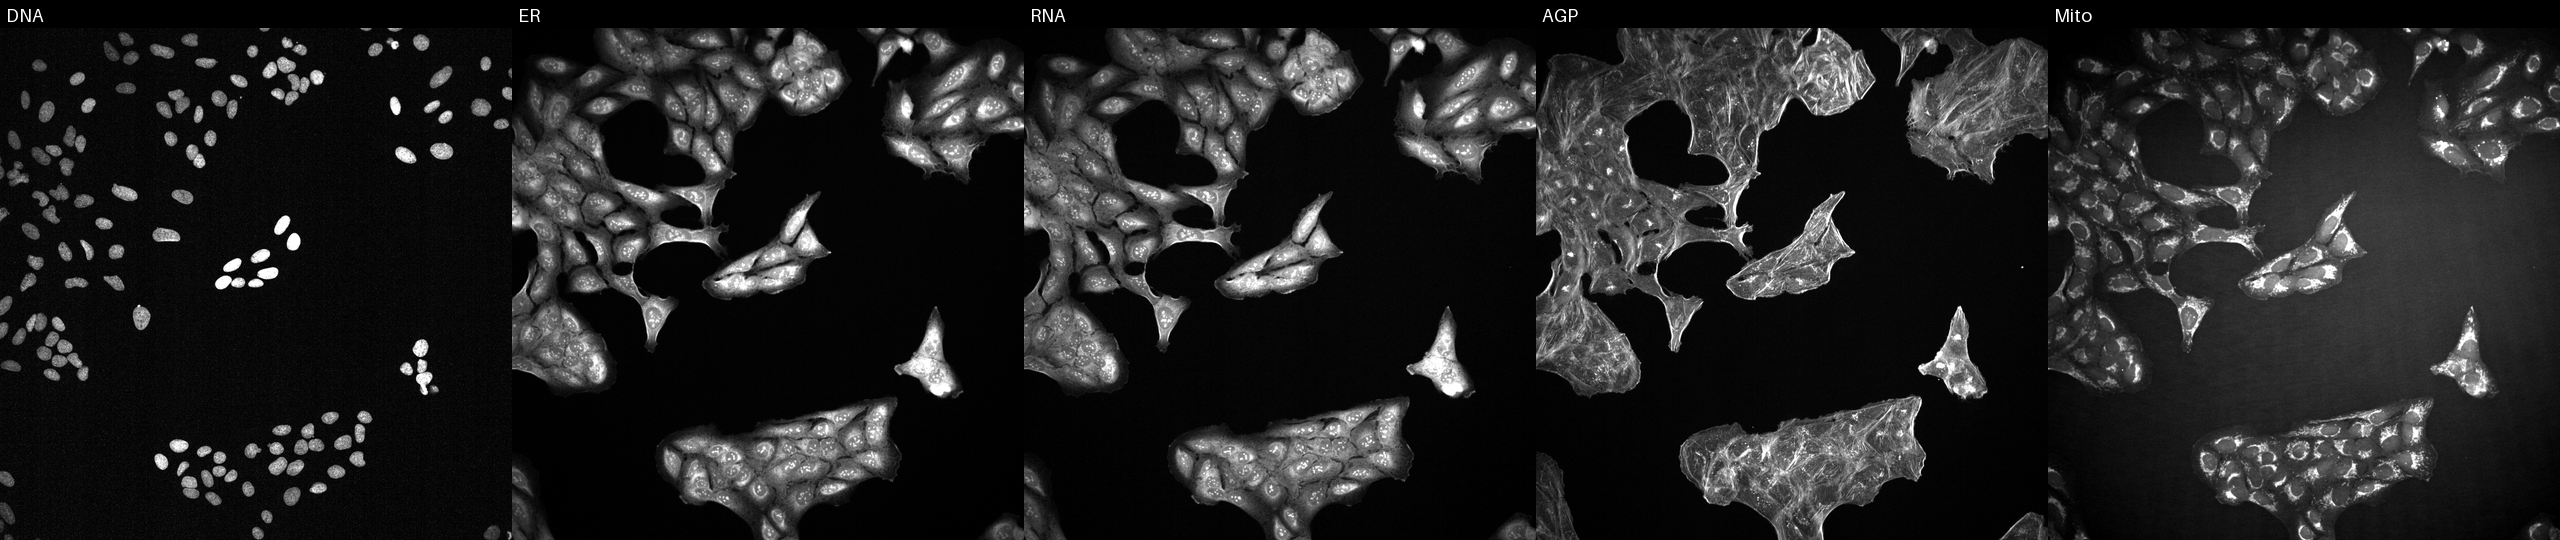
U2OS cells, Cell Painting assay, perturbed with a small-molecule compound [SMILES: CCn1c(=O)[nH]c2ccccc21] (JUMP id JCP2022_014114). Channels (left→right): DNA, ER, RNA, AGP, and Mito. Each panel is percentile-stretched 16-bit fluorescence.